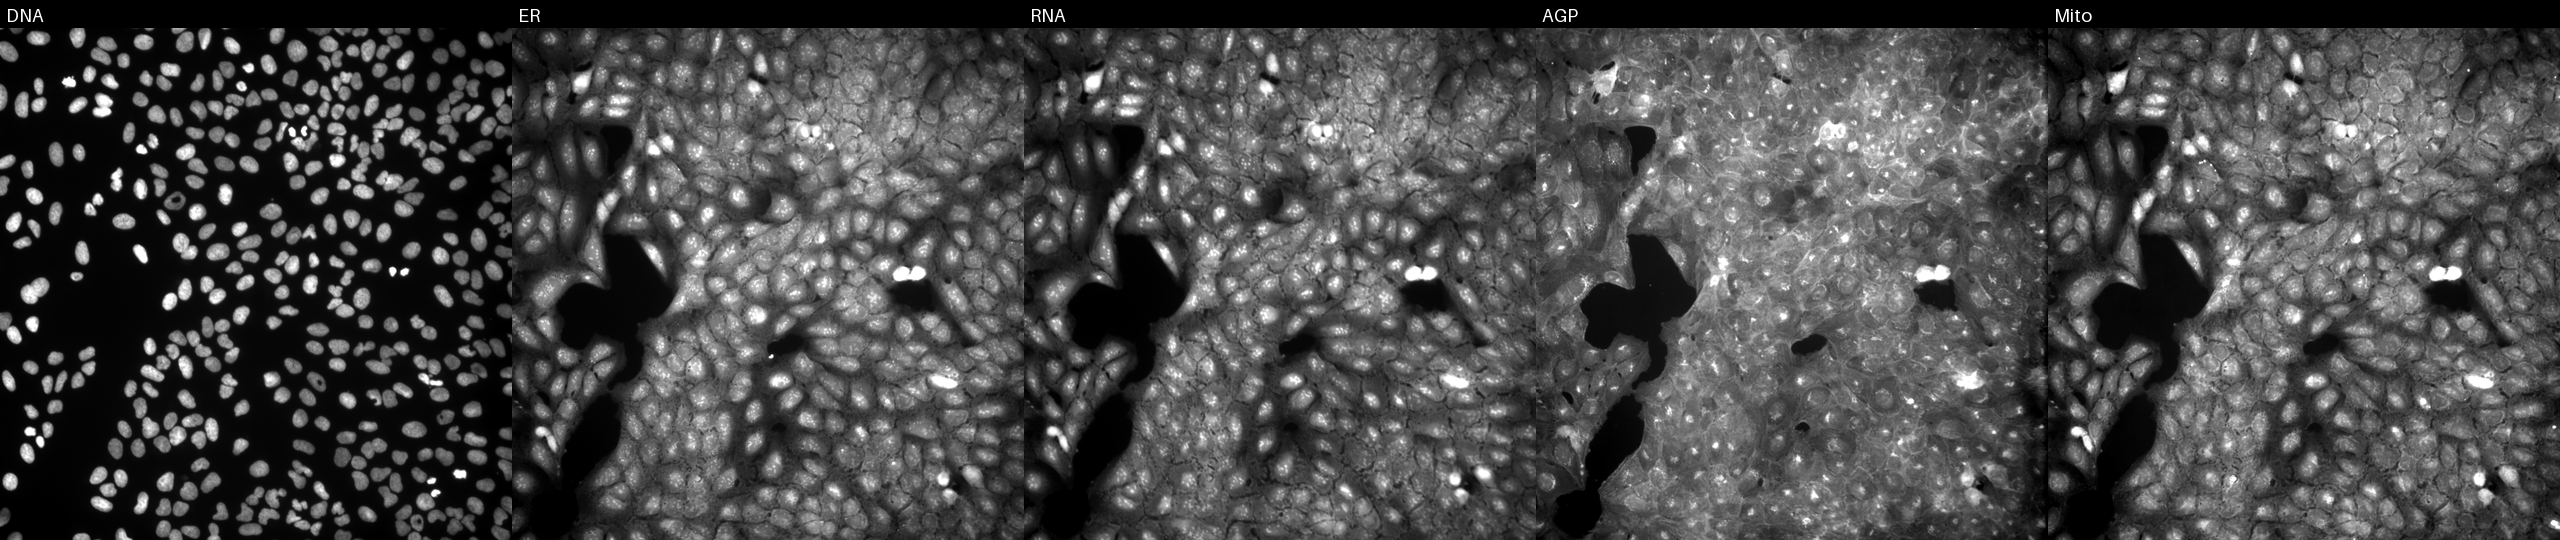
Channels (left→right): DNA (nuclei); ER (endoplasmic reticulum); RNA (nucleoli and cytoplasmic RNA); AGP (actin cytoskeleton, Golgi, and plasma membrane); Mito (mitochondria). U2OS osteosarcoma cells perturbed with a small-molecule compound. Cell Painting assay, JUMP-CP dataset.